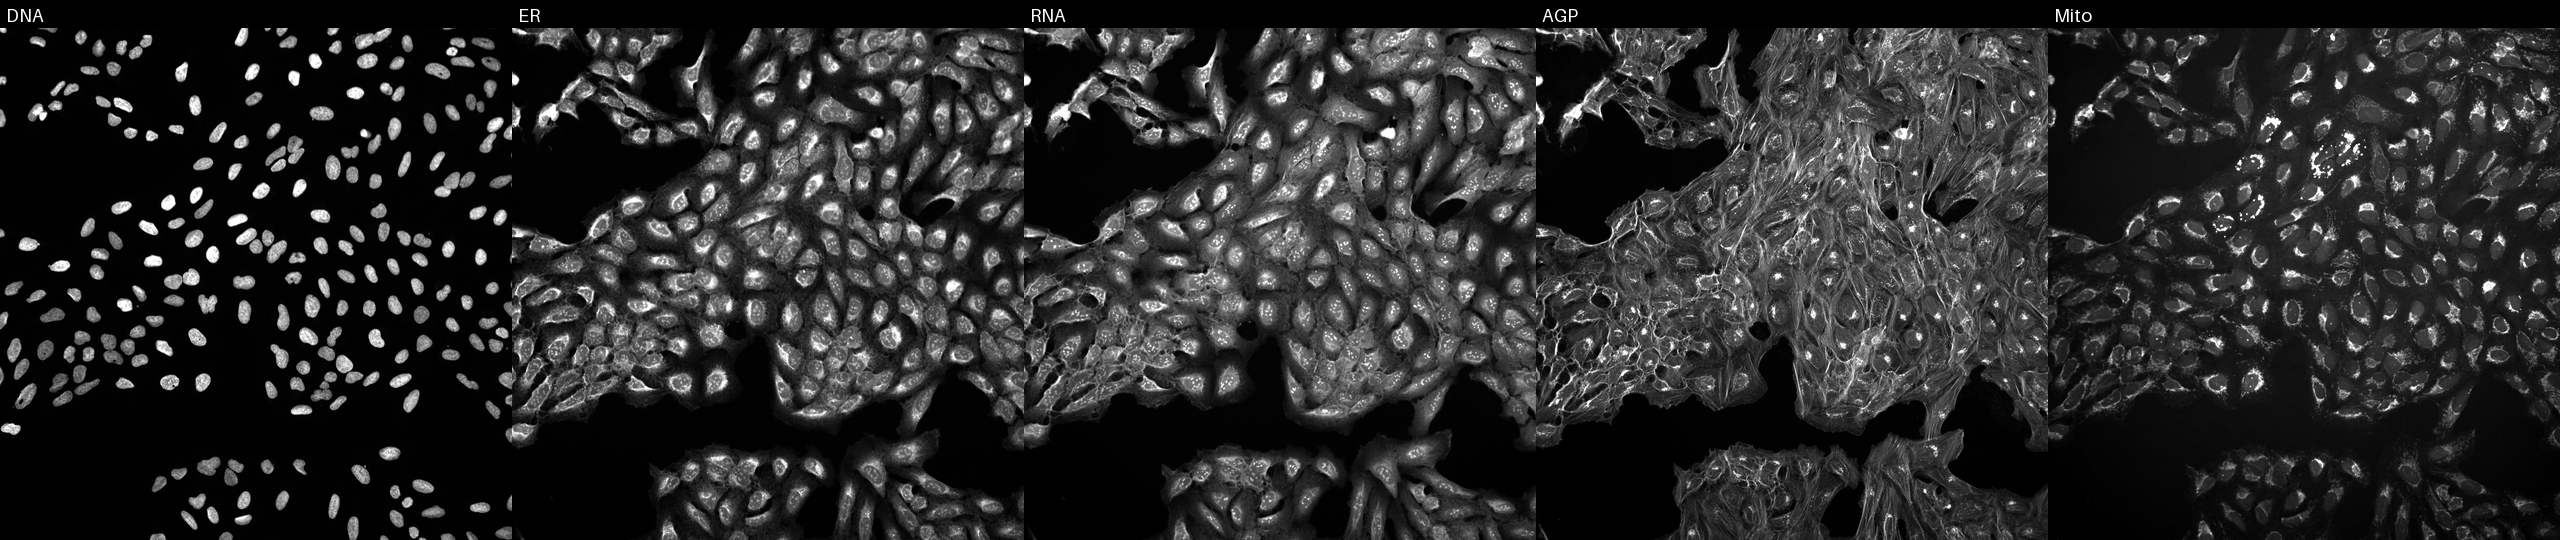
Channels (left→right): Hoechst 33342, concanavalin A, SYTO 14, phalloidin and WGA, MitoTracker. U2OS osteosarcoma cells treated with a small-molecule compound (InChIKey NOLUHRNOUQISHT-UHFFFAOYSA-N). Cell Painting assay, JUMP-CP dataset. Source 10, plate Dest210531-152324, well E04.